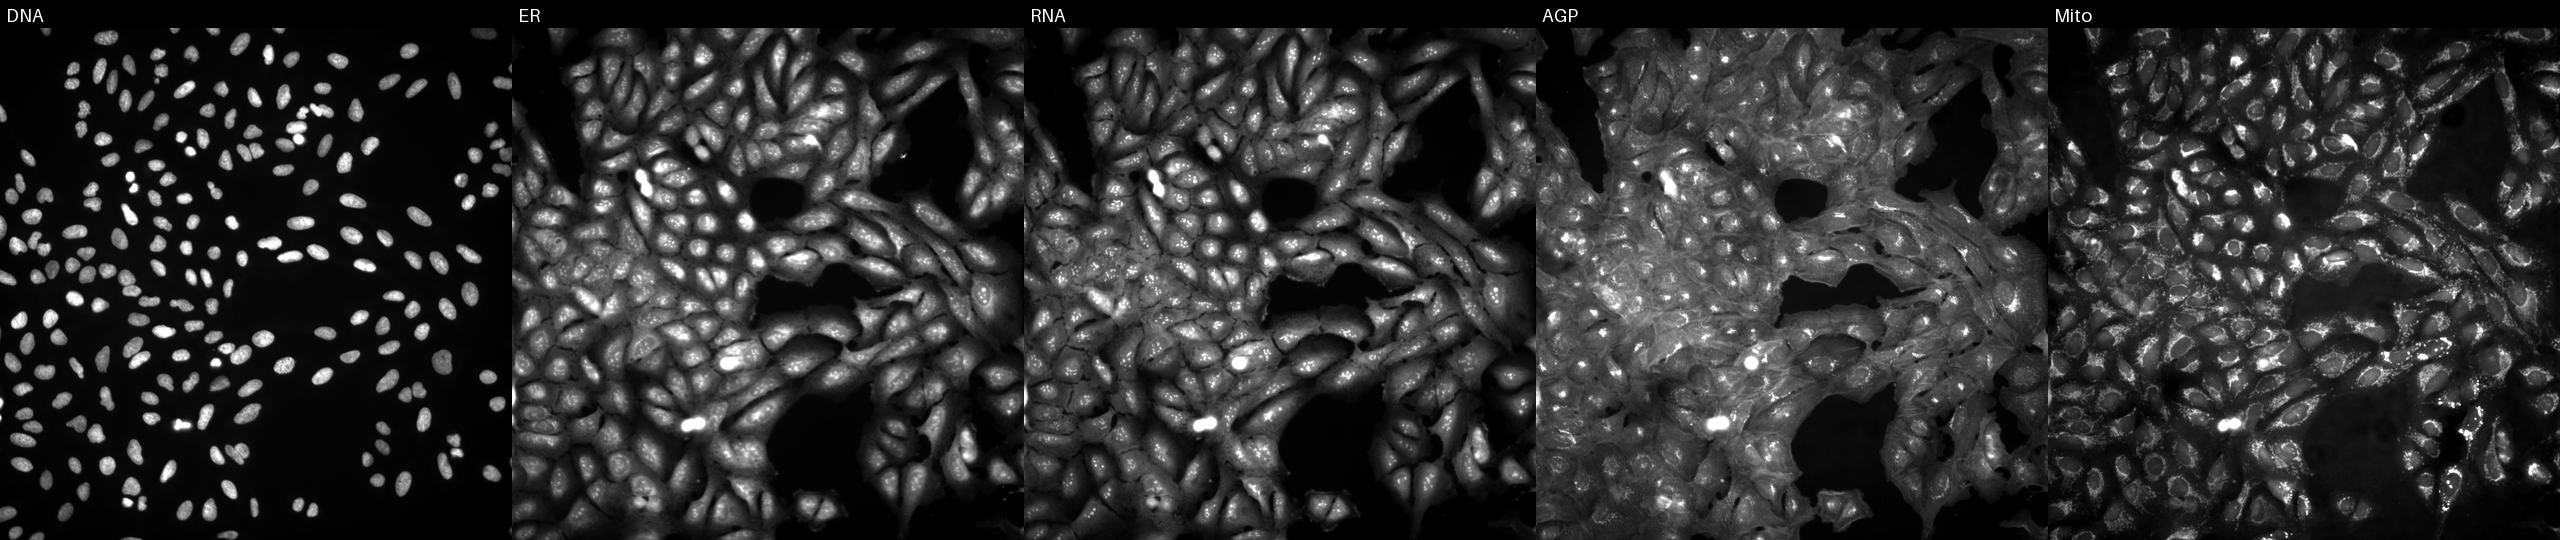
This image strip shows the five Cell Painting channels for a single field of U2OS cells untreated (empty-well control). From left to right: DNA (nuclei); ER (endoplasmic reticulum); RNA (nucleoli and cytoplasmic RNA); AGP (actin cytoskeleton, Golgi, and plasma membrane); Mito (mitochondria).